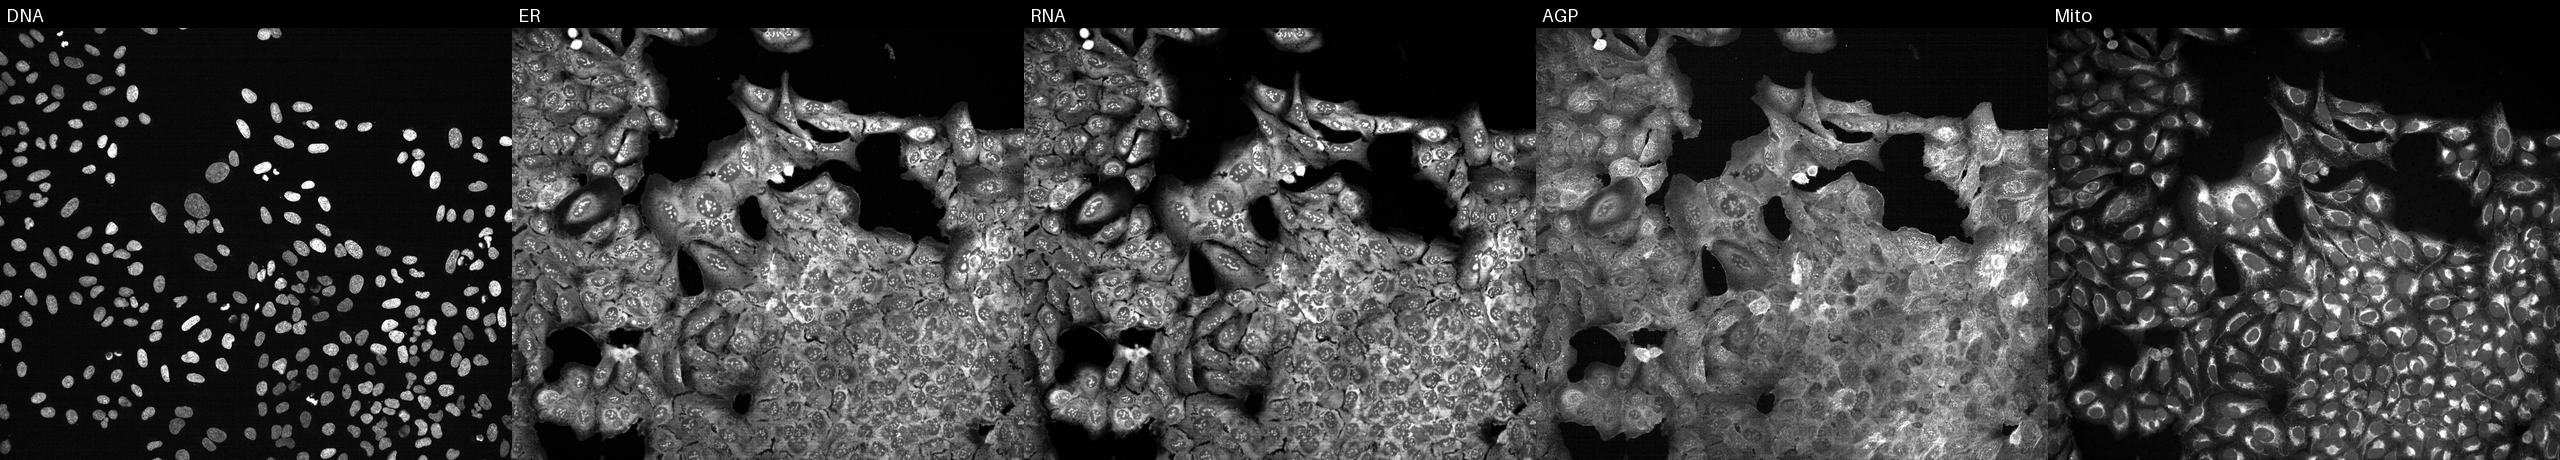
U2OS cells, Cell Painting assay, following CRISPR knockout of DNM1L. Channels (left→right): DNA (nuclei); ER (endoplasmic reticulum); RNA (nucleoli and cytoplasmic RNA); AGP (actin cytoskeleton, Golgi, and plasma membrane); Mito (mitochondria). Each panel is percentile-stretched 16-bit fluorescence.